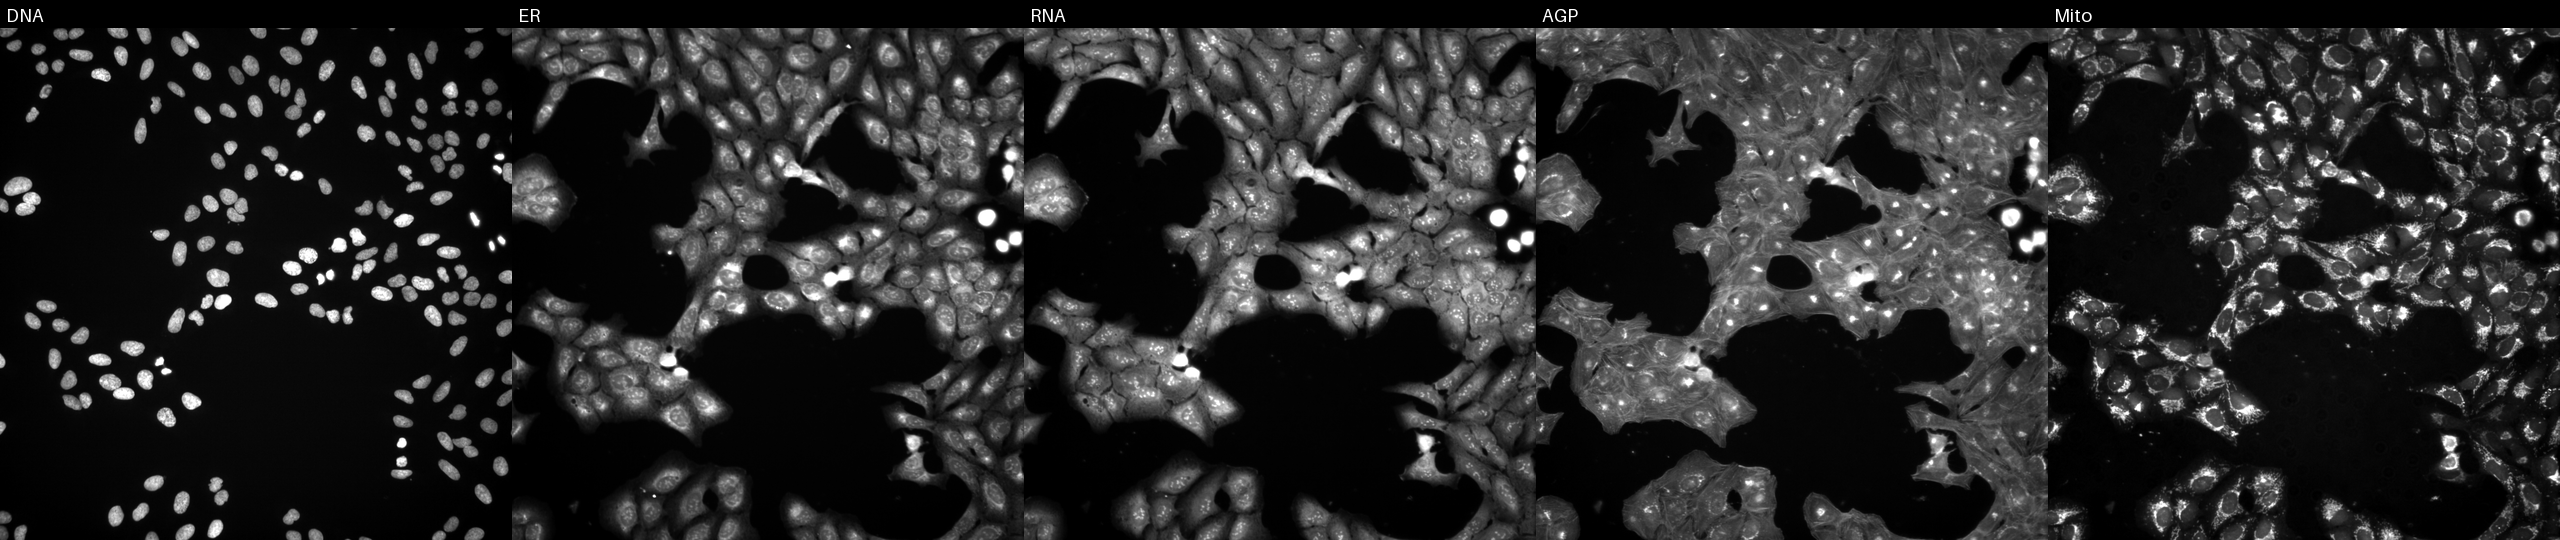
This image strip shows the five Cell Painting channels for a single field of U2OS cells exposed to a small-molecule compound (InChIKey JPHFRACVEOWEGV-UHFFFAOYSA-N) (JUMP id JCP2022_041256). From left to right: DNA (nuclei); ER (endoplasmic reticulum); RNA (nucleoli and cytoplasmic RNA); AGP (actin cytoskeleton, Golgi, and plasma membrane); Mito (mitochondria). Source 3, plate BR5867b3, well N20.